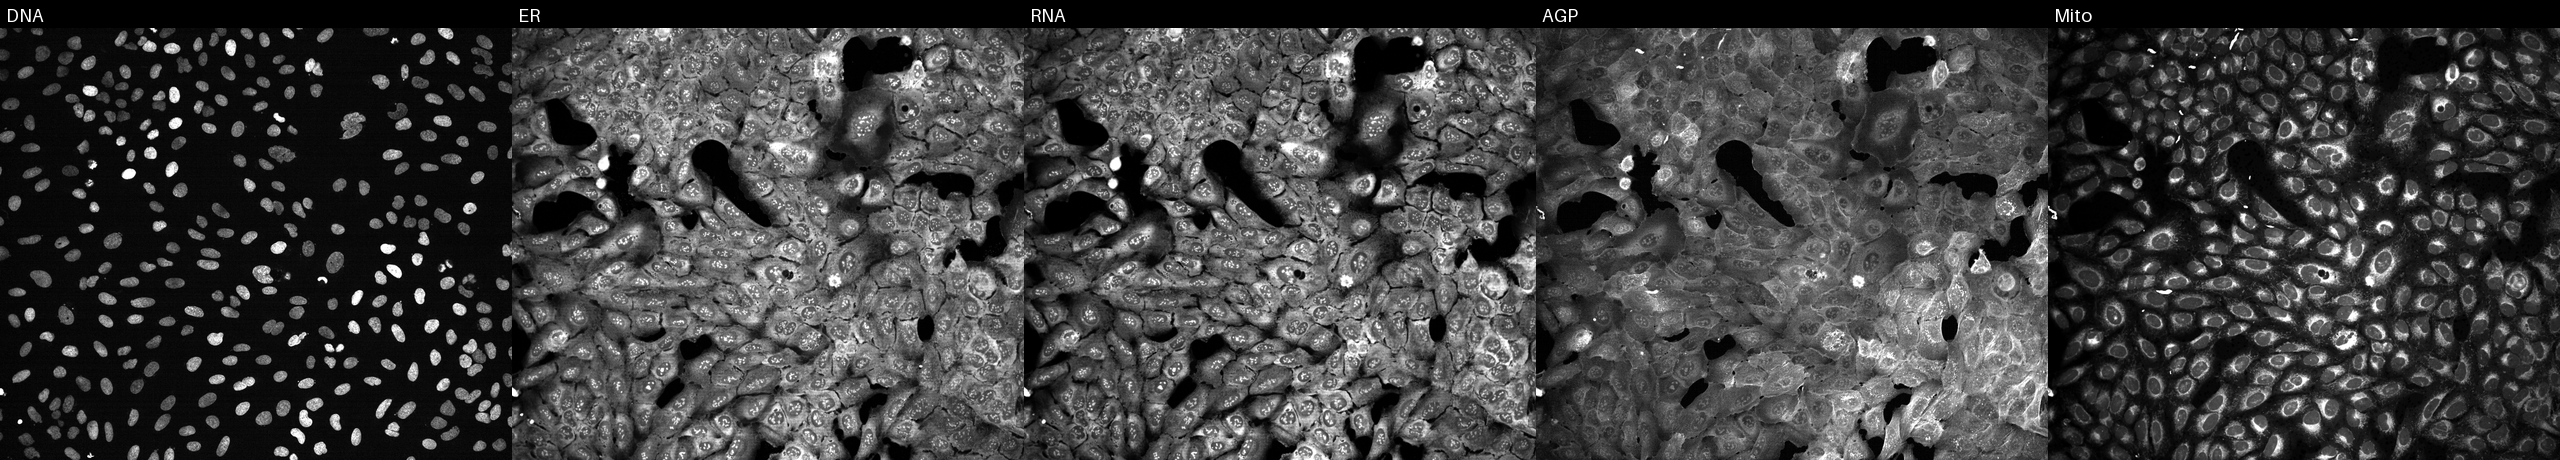
JUMP Cell Painting — CRISPR plate. U2OS cells CRISPR-edited to disrupt KIF3A. The five panels, left to right, show DNA (nuclei); ER (endoplasmic reticulum); RNA (nucleoli and cytoplasmic RNA); AGP (actin cytoskeleton, Golgi, and plasma membrane); Mito (mitochondria).